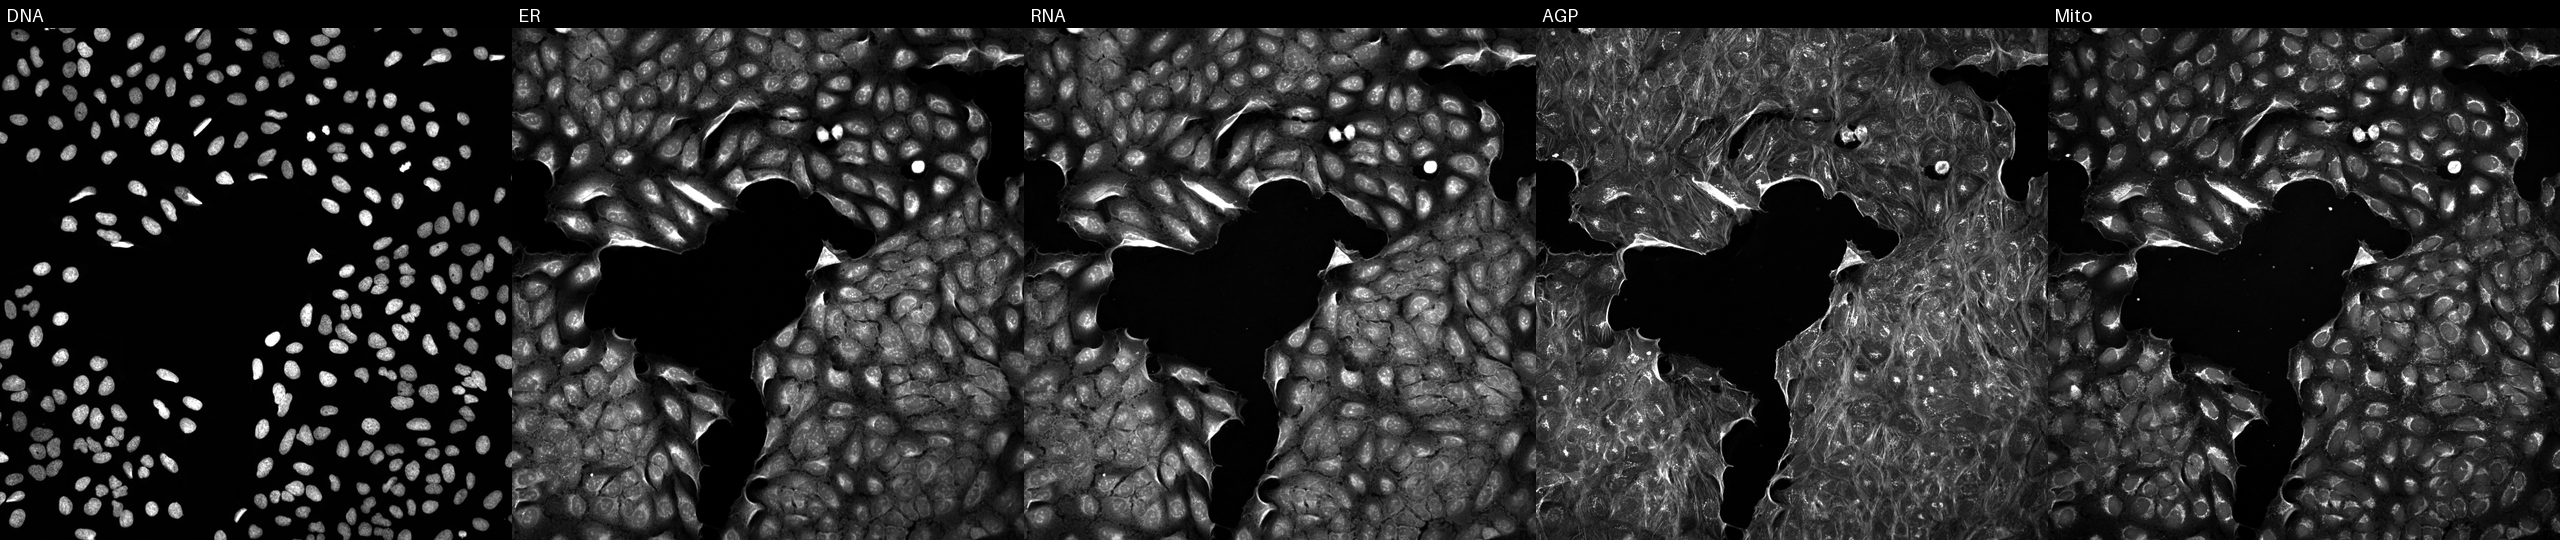
JUMP Cell Painting — TARGET2 plate. U2OS cells exposed to a small-molecule compound (InChIKey VHOGYURTWQBHIL-UHFFFAOYSA-N). Panels show, left to right, DNA (nuclei); ER (endoplasmic reticulum); RNA (nucleoli and cytoplasmic RNA); AGP (actin cytoskeleton, Golgi, and plasma membrane); Mito (mitochondria).